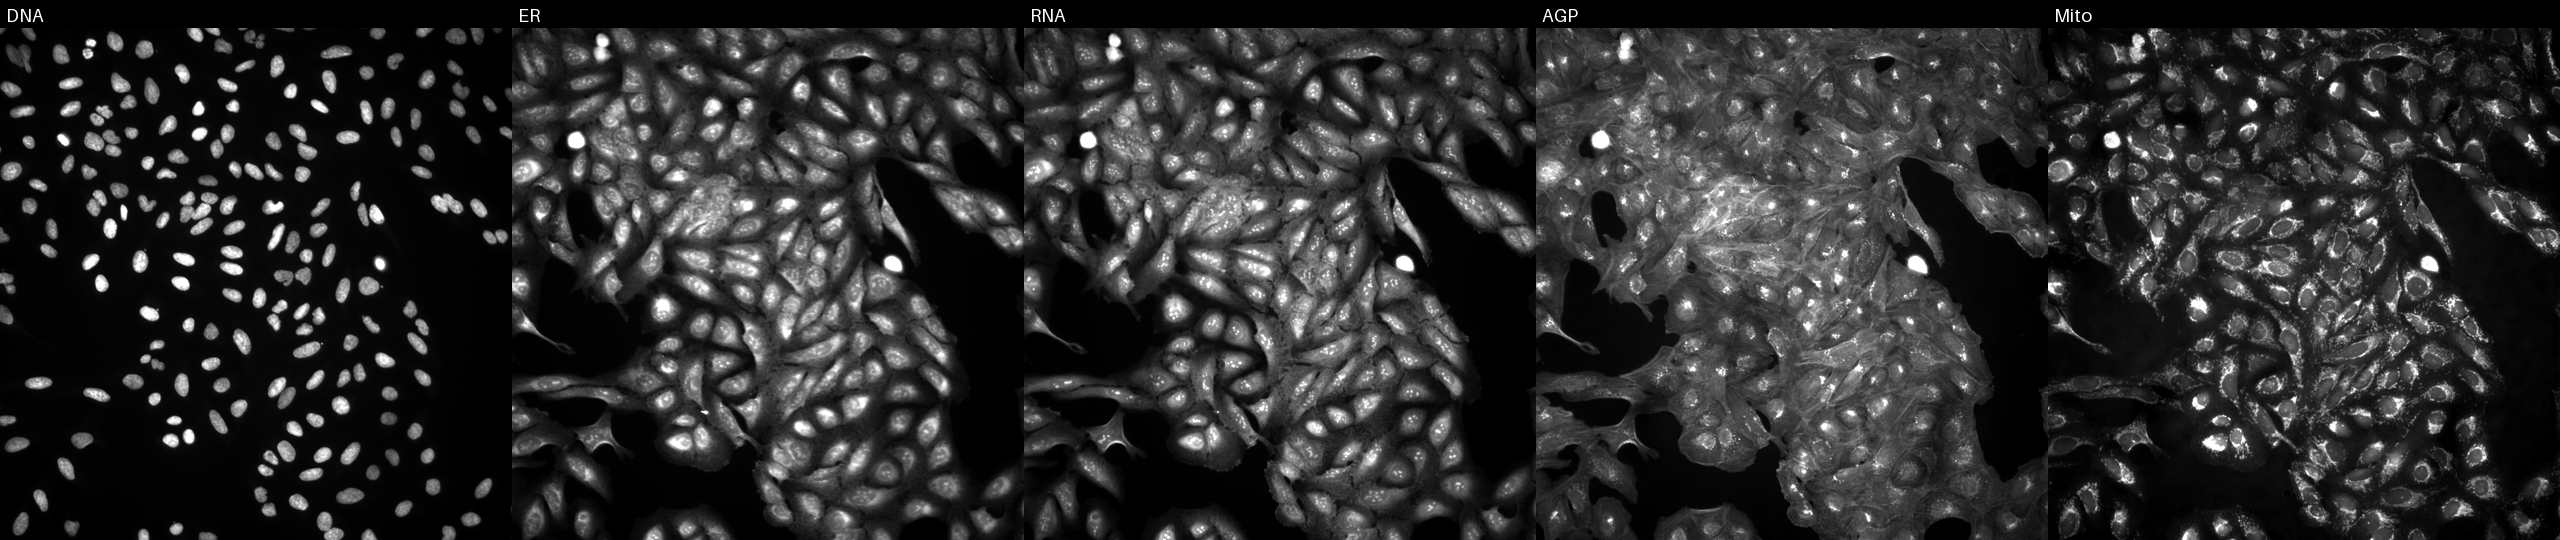
Five-channel Cell Painting image of U2OS cells untreated (empty-well control). The five panels, left to right, show DNA (nuclei); ER (endoplasmic reticulum); RNA (nucleoli and cytoplasmic RNA); AGP (actin cytoskeleton, Golgi, and plasma membrane); Mito (mitochondria).